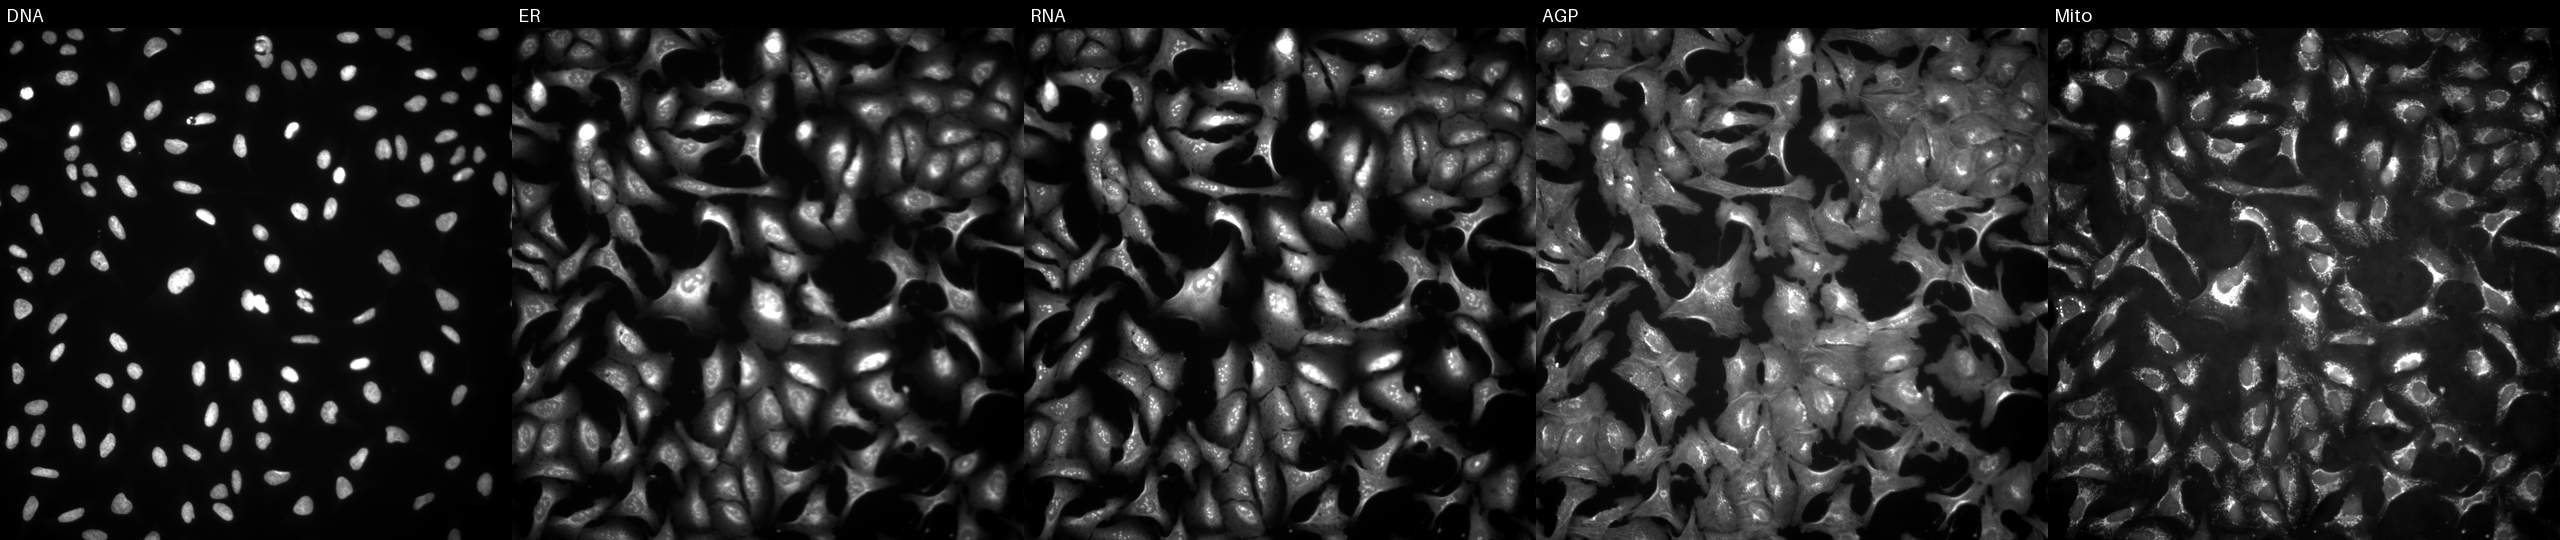
Five-channel Cell Painting image of U2OS cells overexpressing ABRACL via ORF transduction. Panels show, left to right, Hoechst 33342, concanavalin A, SYTO 14, phalloidin and WGA, MitoTracker.